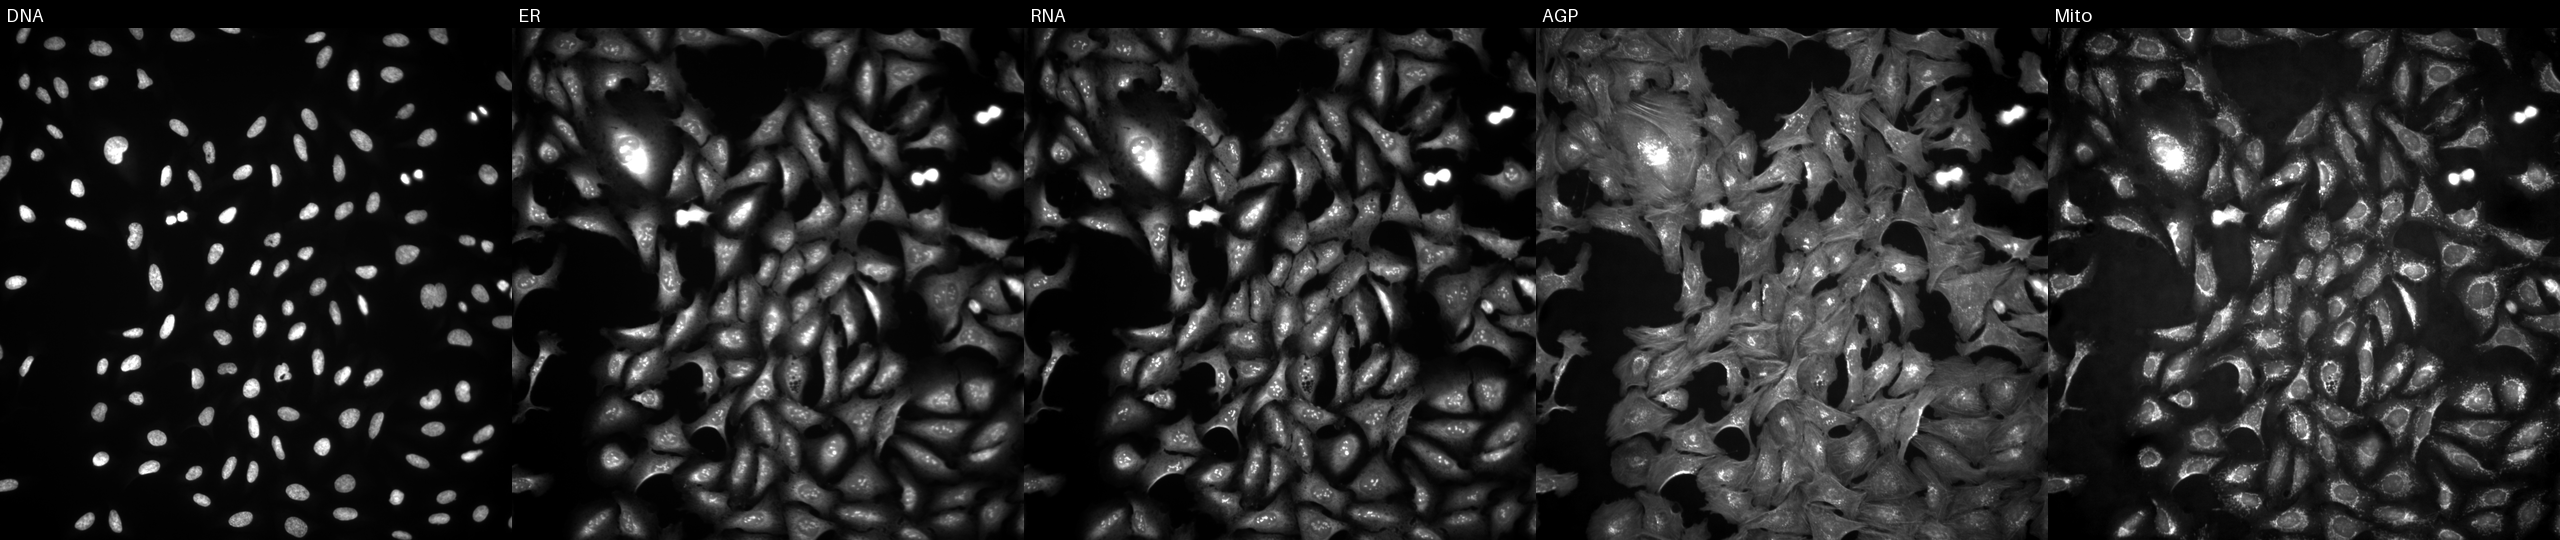
U2OS cells, Cell Painting assay, transduced with an ORF construct for KLC3. From left to right: DNA, ER, RNA, AGP, and Mito. Each panel is percentile-stretched 16-bit fluorescence.